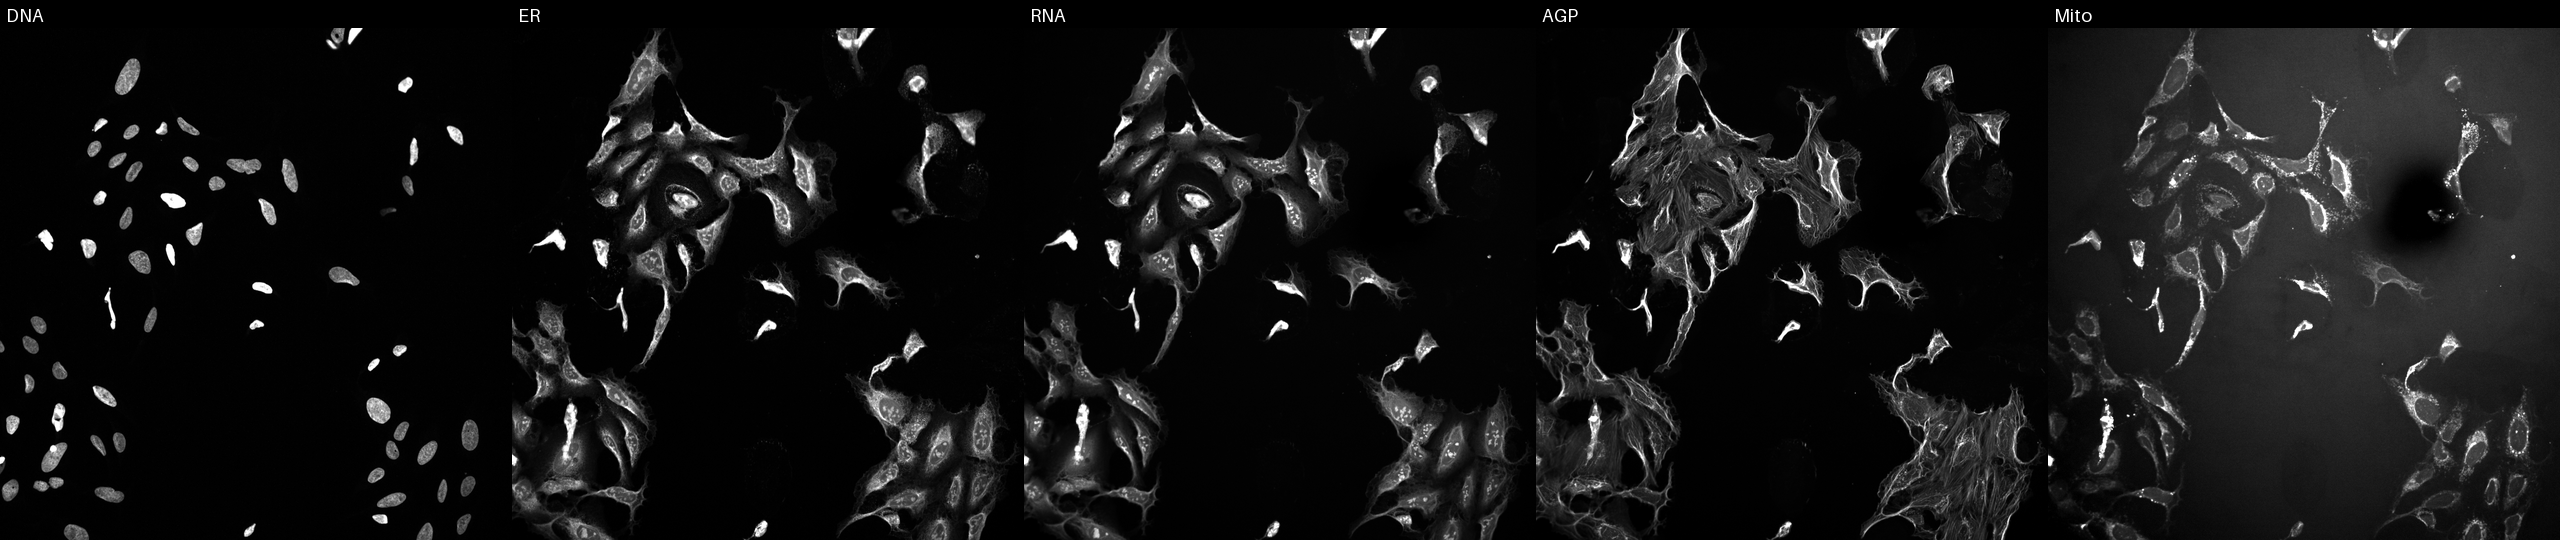
The five panels, left to right, show DNA, ER, RNA, AGP, and Mito. U2OS osteosarcoma cells exposed to a small-molecule compound [SMILES: COc1cc2ncnc(Sc3nnc(C)s3)c2cc1OC] (JUMP id JCP2022_080150). Cell Painting assay, JUMP-CP dataset. Source 10, plate Dest210727-153003, well B08.